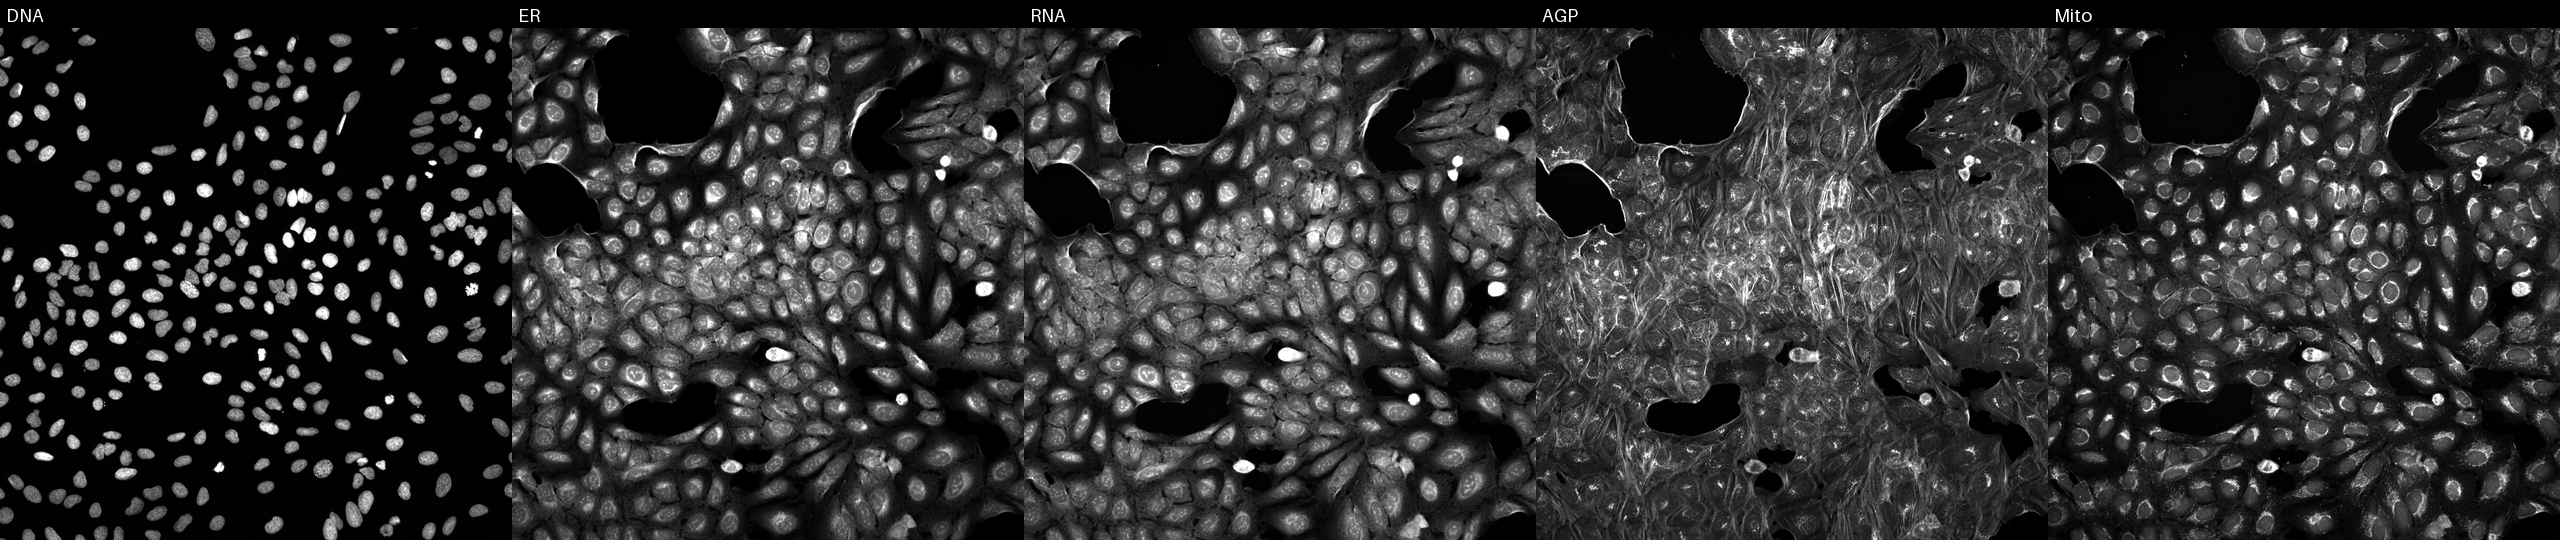
The five panels, left to right, show Hoechst 33342, concanavalin A, SYTO 14, phalloidin and WGA, MitoTracker. U2OS osteosarcoma cells treated with a small-molecule compound (JUMP id JCP2022_105696). Cell Painting assay, JUMP-CP dataset.